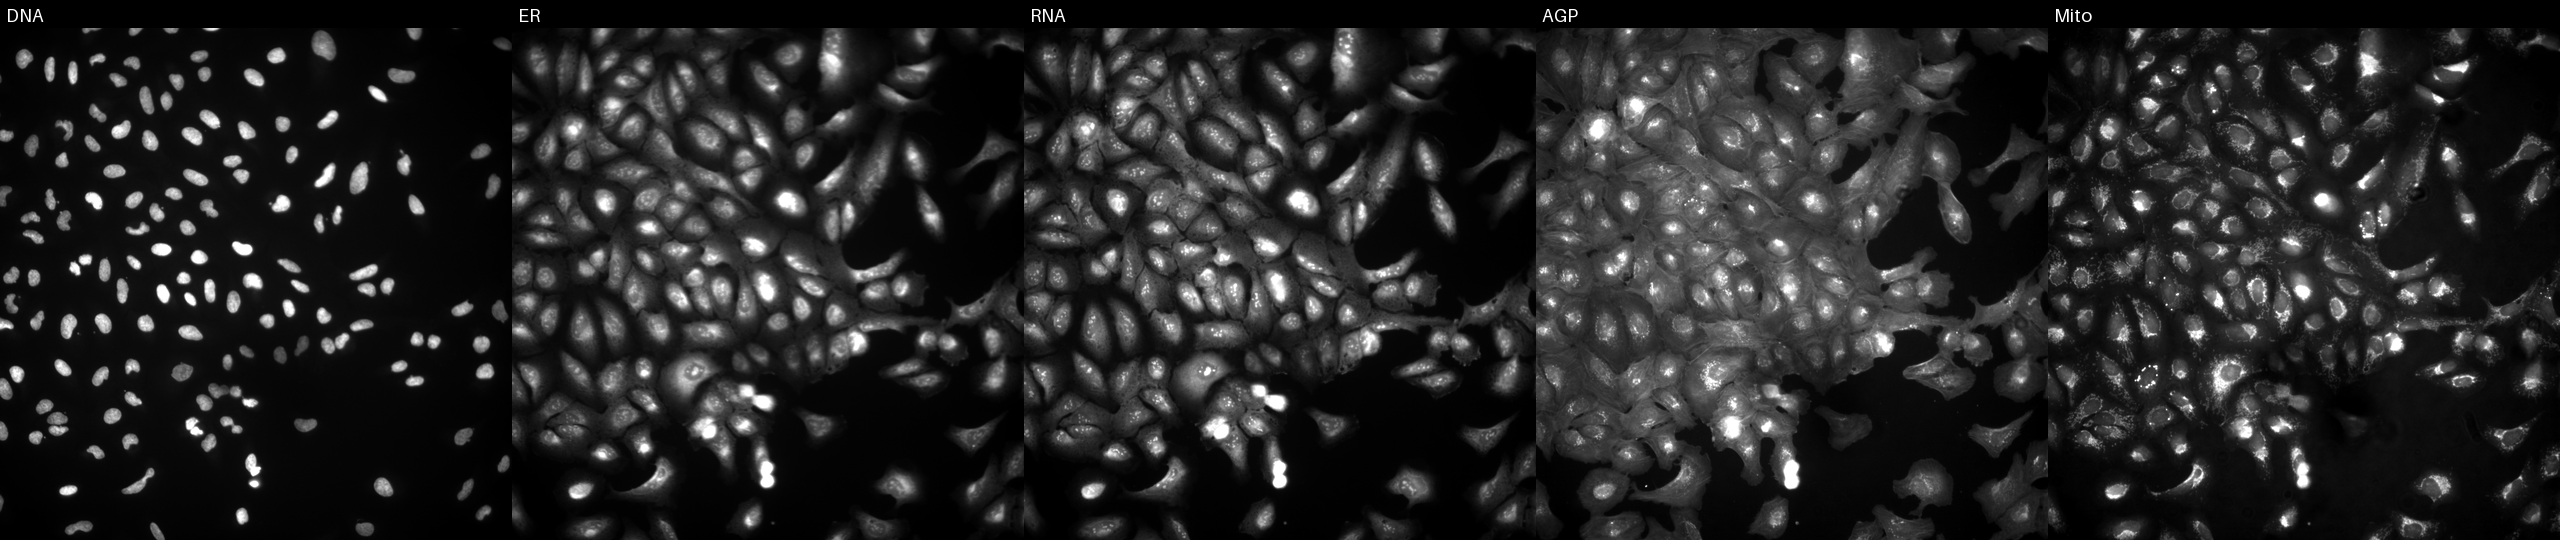
Five-channel Cell Painting image of U2OS cells transduced with an ORF construct for LGALS9C (JUMP id JCP2022_909492). Channels (left→right): DNA (nuclei); ER (endoplasmic reticulum); RNA (nucleoli and cytoplasmic RNA); AGP (actin cytoskeleton, Golgi, and plasma membrane); Mito (mitochondria). Source 4, plate BR00124790, well C15.